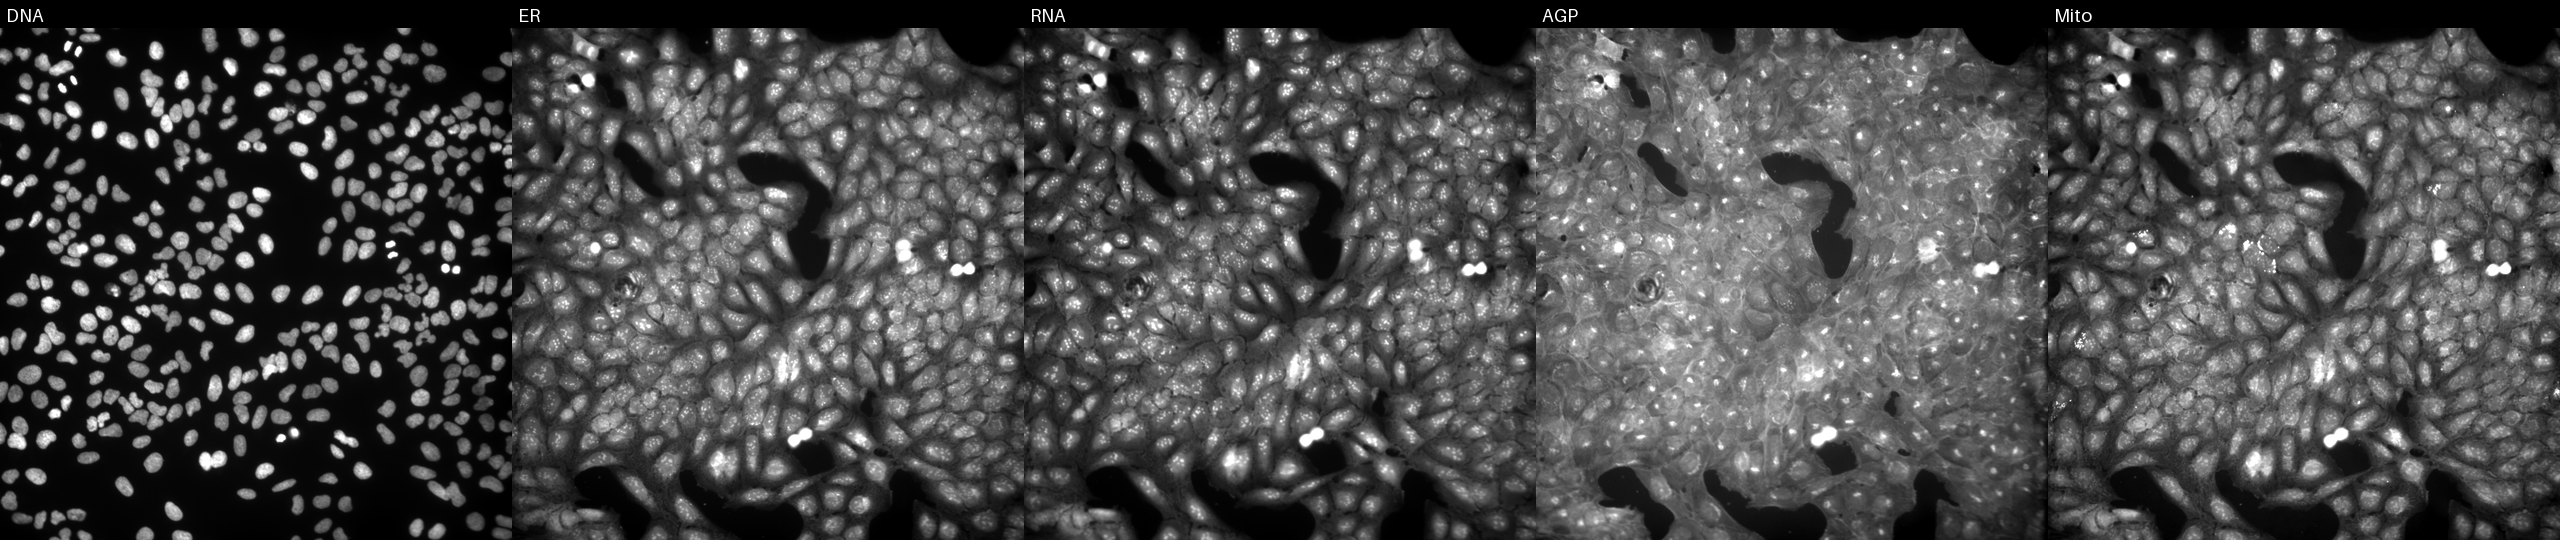
High-content fluorescence microscopy (Cell Painting). Cell line: U2OS. Perturbation: treated with a small-molecule compound (InChIKey UUHOQWHLAYTSAD-UHFFFAOYSA-N). Panels show, left to right, DNA, ER, RNA, AGP, and Mito.